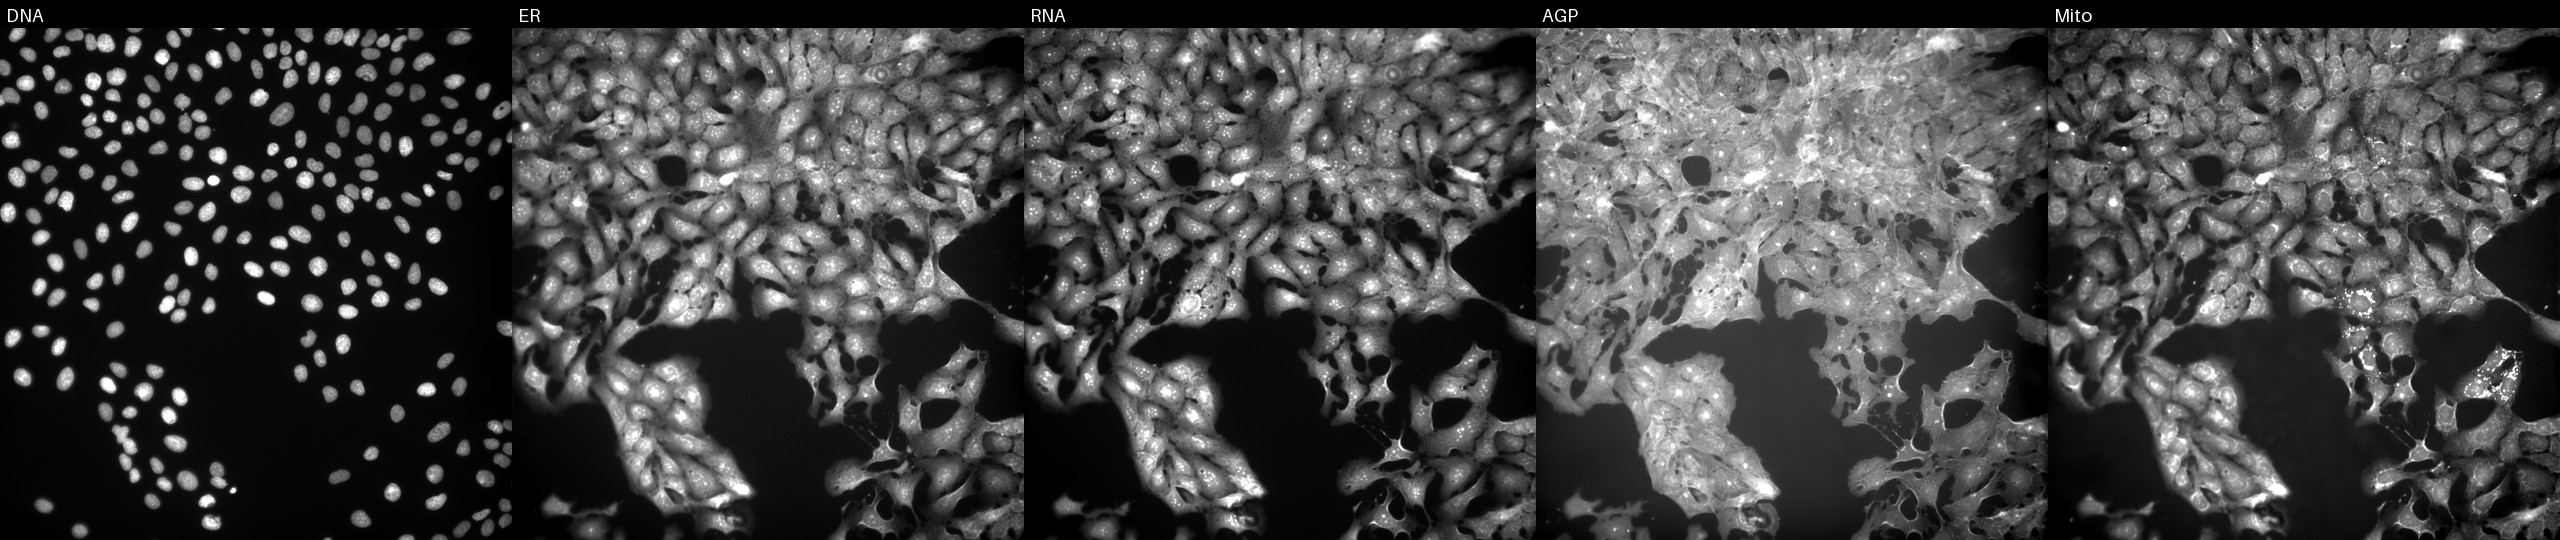
U2OS cells, Cell Painting assay, treated with FK-866 (positive-control compound). Panels show, left to right, DNA (nuclei); ER (endoplasmic reticulum); RNA (nucleoli and cytoplasmic RNA); AGP (actin cytoskeleton, Golgi, and plasma membrane); Mito (mitochondria). Each panel is percentile-stretched 16-bit fluorescence.